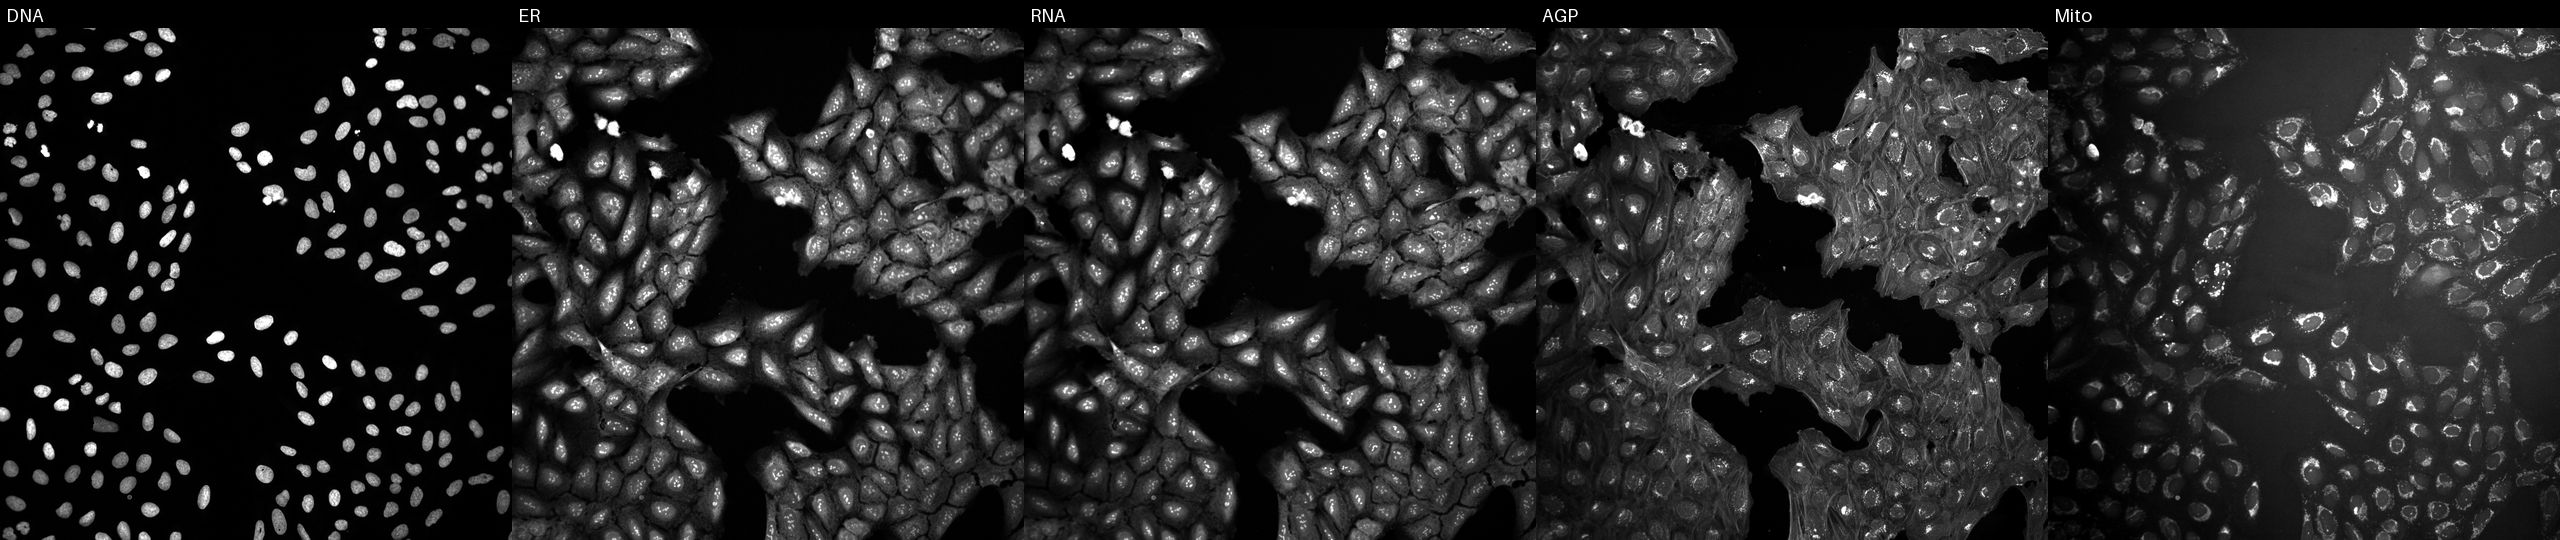
High-content fluorescence microscopy (Cell Painting). Cell line: U2OS. Perturbation: exposed to a small-molecule compound (InChIKey MBYBUCPBYPGEPZ-UHFFFAOYSA-N). Panels show, left to right, DNA (nuclei); ER (endoplasmic reticulum); RNA (nucleoli and cytoplasmic RNA); AGP (actin cytoskeleton, Golgi, and plasma membrane); Mito (mitochondria). Source 10, plate Dest210531-152149, well G20.